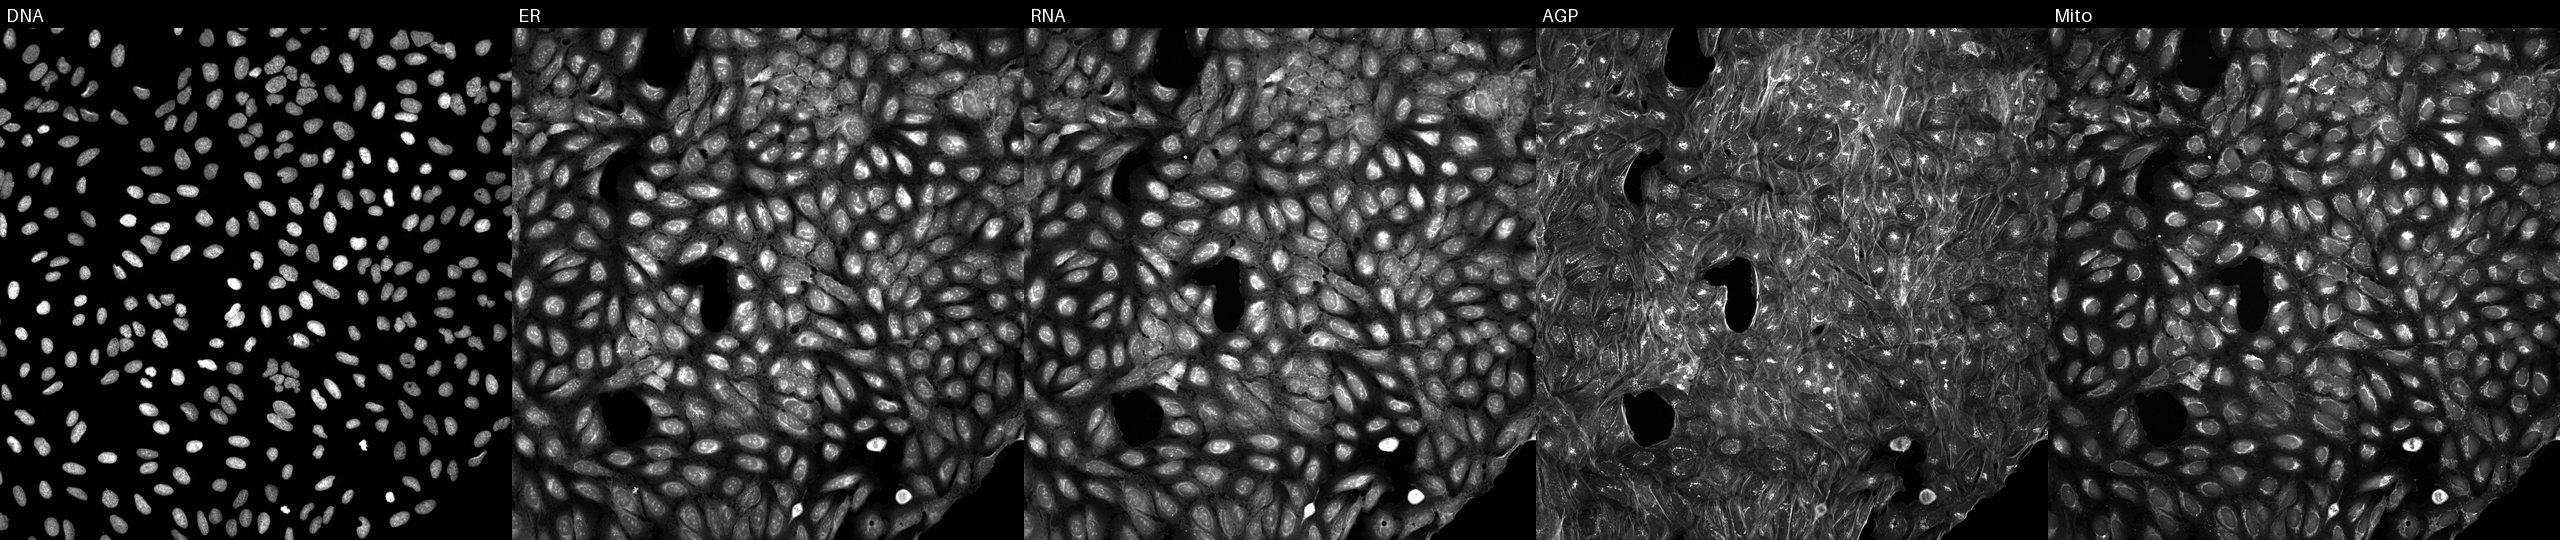
U2OS cells, Cell Painting assay, treated with a small-molecule compound. Panels show, left to right, Hoechst 33342, concanavalin A, SYTO 14, phalloidin and WGA, MitoTracker. Each panel is percentile-stretched 16-bit fluorescence.